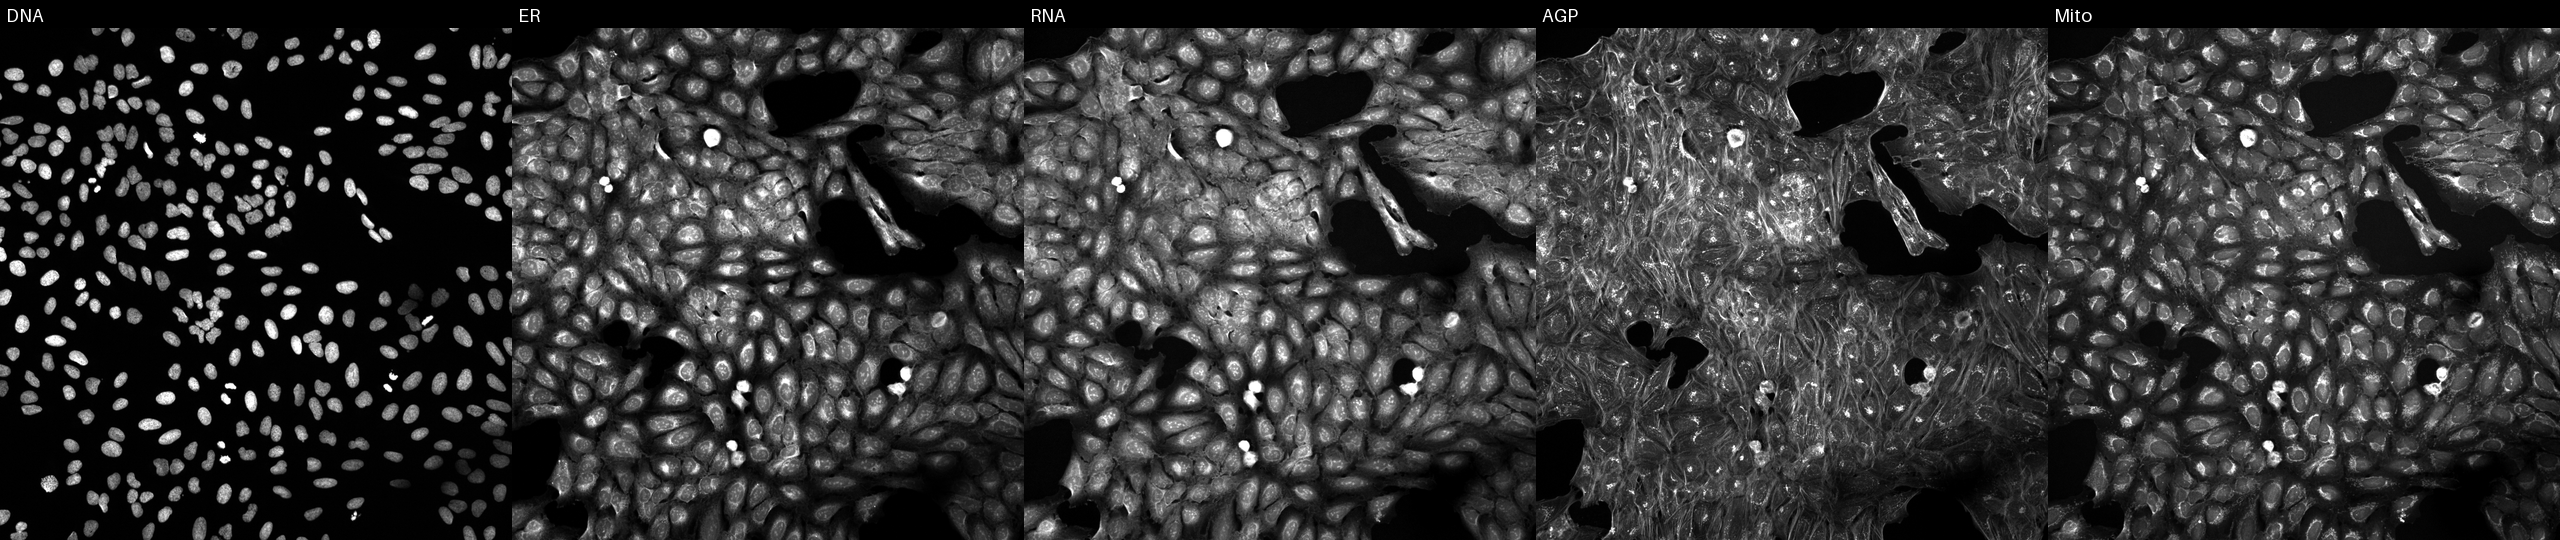
The five panels, left to right, show DNA (nuclei); ER (endoplasmic reticulum); RNA (nucleoli and cytoplasmic RNA); AGP (actin cytoskeleton, Golgi, and plasma membrane); Mito (mitochondria). U2OS osteosarcoma cells exposed to a small-molecule compound (InChIKey LMEKQMALGUDUQG-UHFFFAOYSA-N) (JUMP id JCP2022_050338). Cell Painting assay, JUMP-CP dataset. Source 5, plate ACPJUM012, well I08.